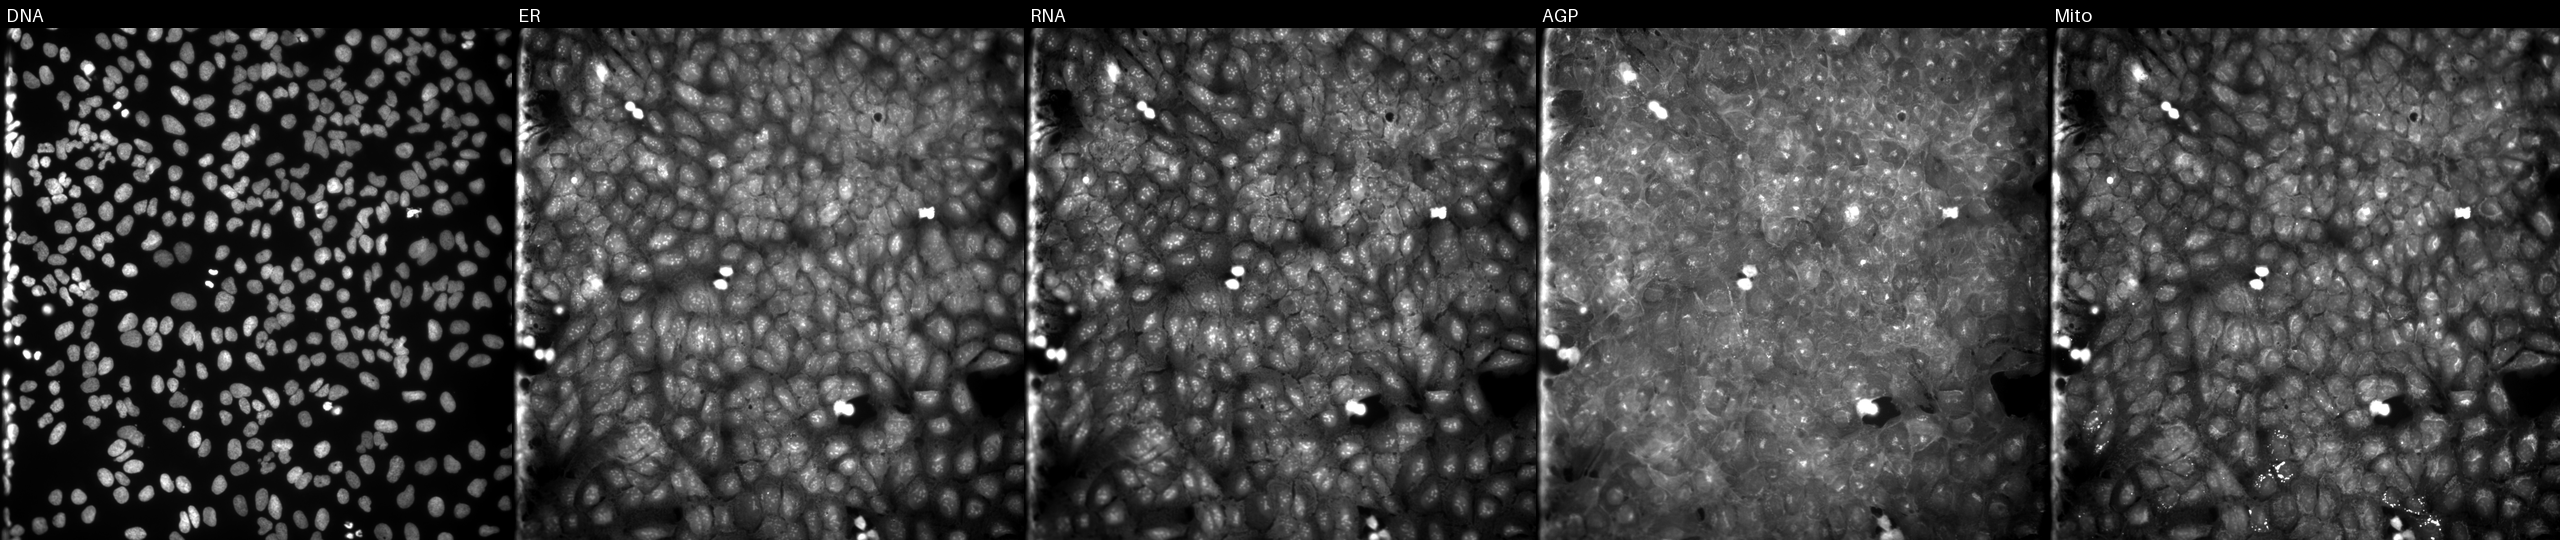
Five-channel Cell Painting image of U2OS cells treated with a small-molecule compound. From left to right: DNA (nuclei); ER (endoplasmic reticulum); RNA (nucleoli and cytoplasmic RNA); AGP (actin cytoskeleton, Golgi, and plasma membrane); Mito (mitochondria).